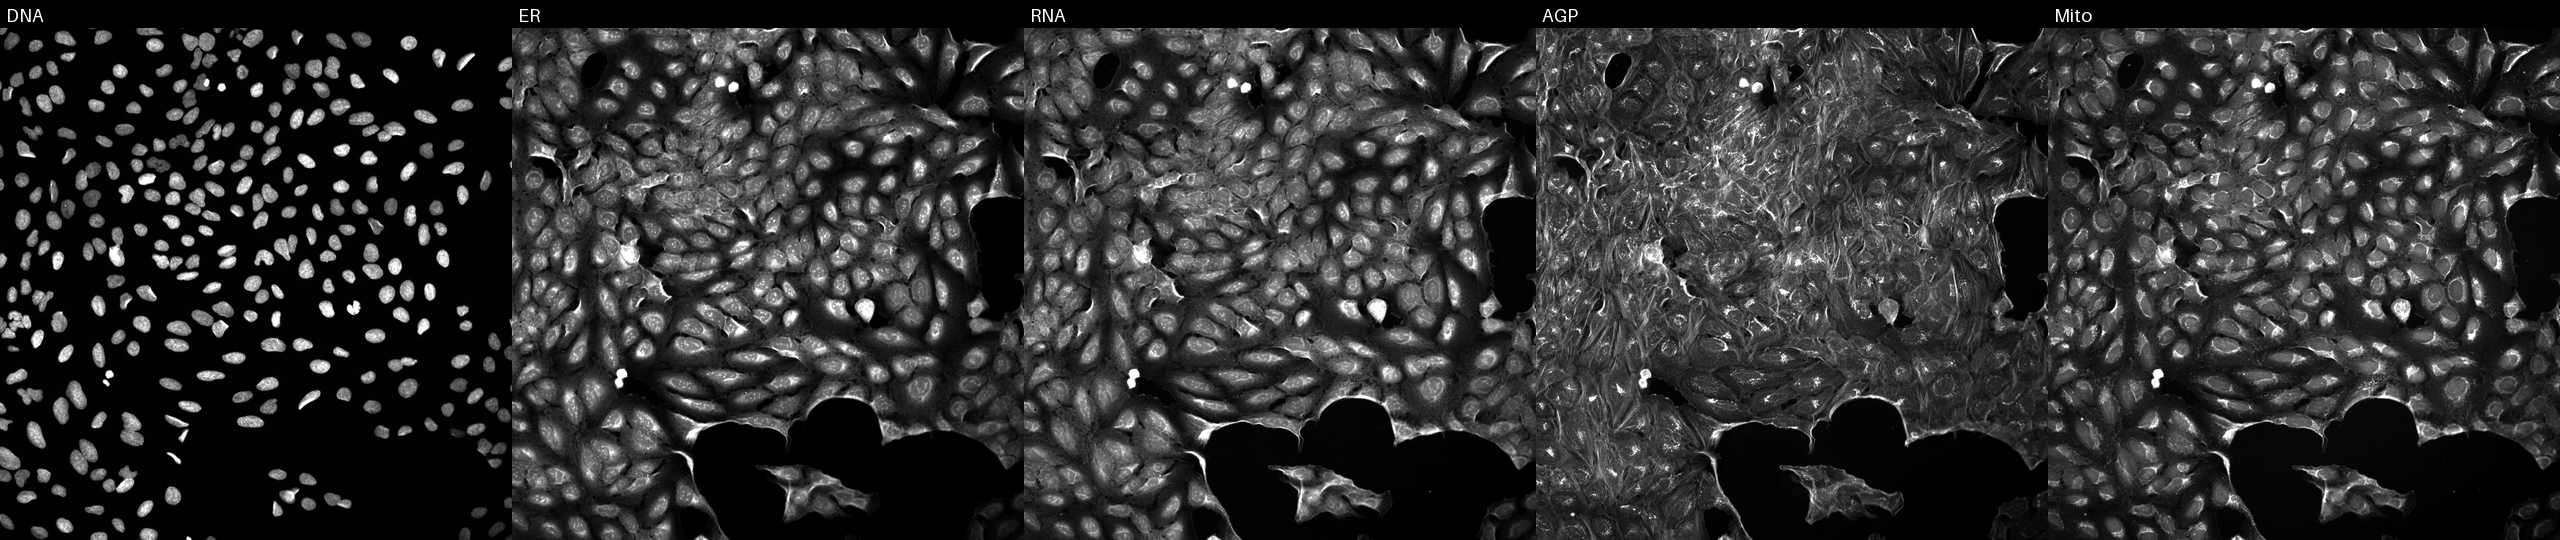
High-content fluorescence microscopy (Cell Painting). Cell line: U2OS. Perturbation: perturbed with a small-molecule compound (InChIKey RHSCTKGXDXNEOE-UHFFFAOYSA-N) (JUMP id JCP2022_078462). The five panels, left to right, show DNA, ER, RNA, AGP, and Mito.